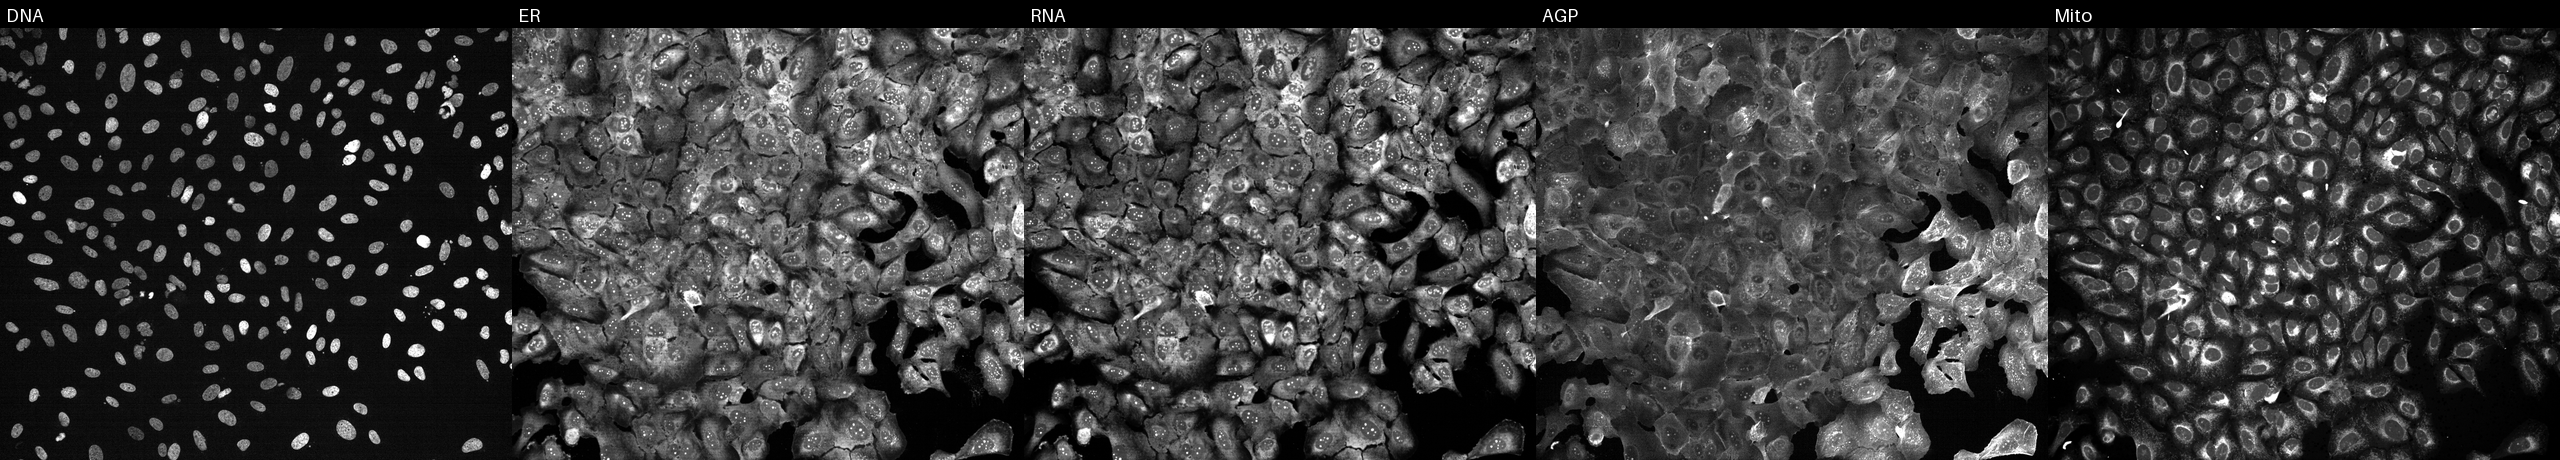
This image strip shows the five Cell Painting channels for a single field of U2OS cells following CRISPR knockout of POLR1A (JUMP id JCP2022_805338). Channels (left→right): DNA, ER, RNA, AGP, and Mito.